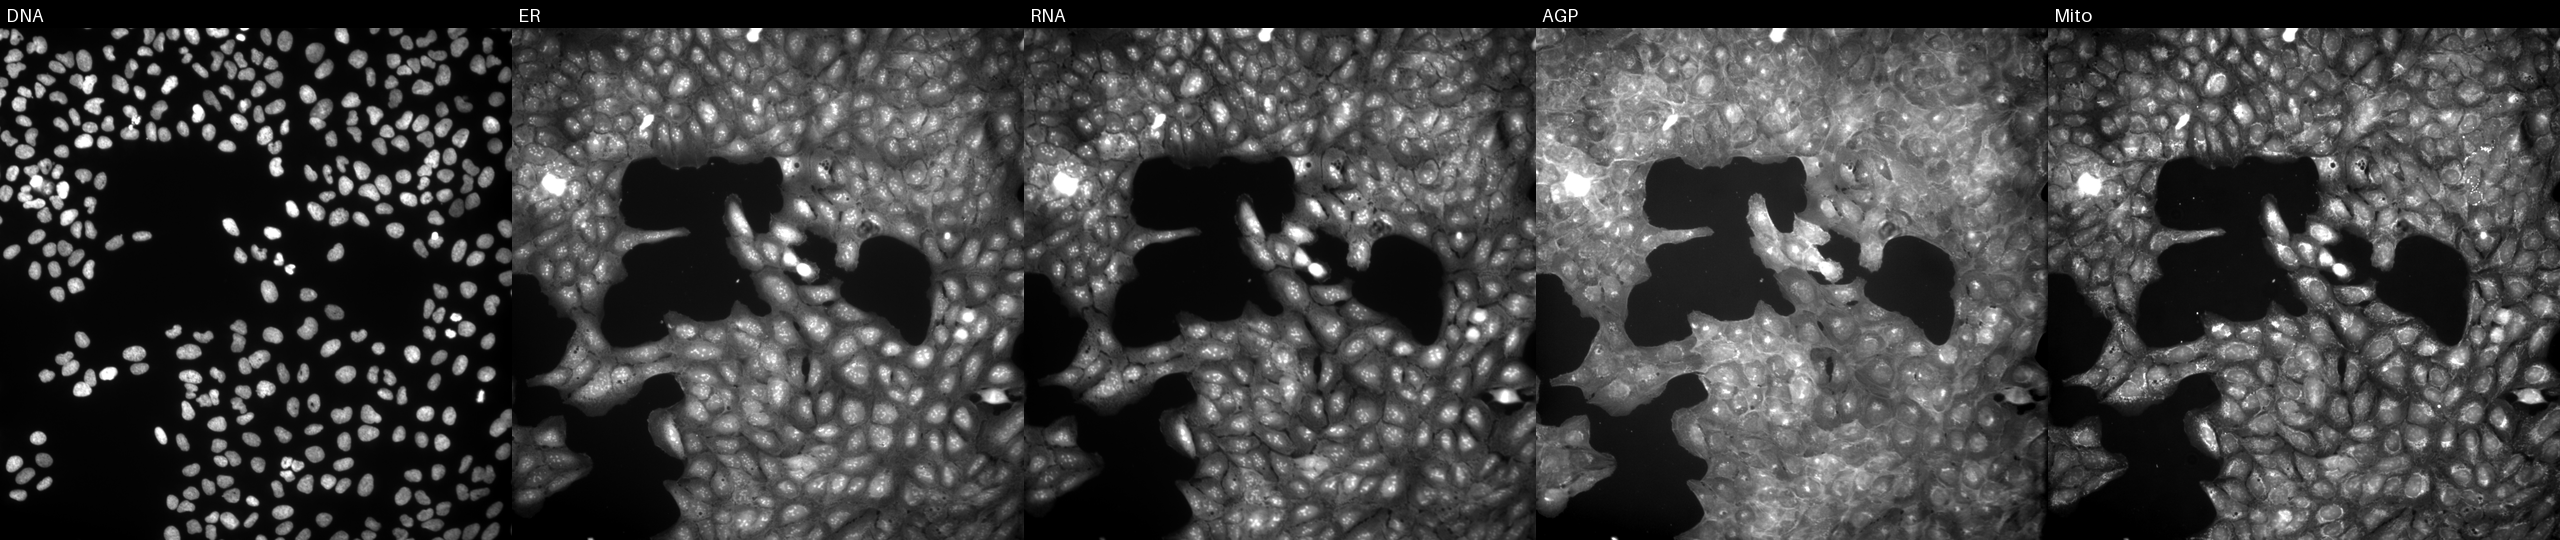
This image strip shows the five Cell Painting channels for a single field of U2OS cells treated with a small-molecule compound (InChIKey OABSOCGJVXDRKG-UHFFFAOYSA-N) [SMILES: O=c1cc(-c2ccccc2)[nH]n1-c1ccc([N+](=O)[O-])cc1]. Panels show, left to right, DNA, ER, RNA, AGP, and Mito. Source 9, plate GR00003381, well H29.